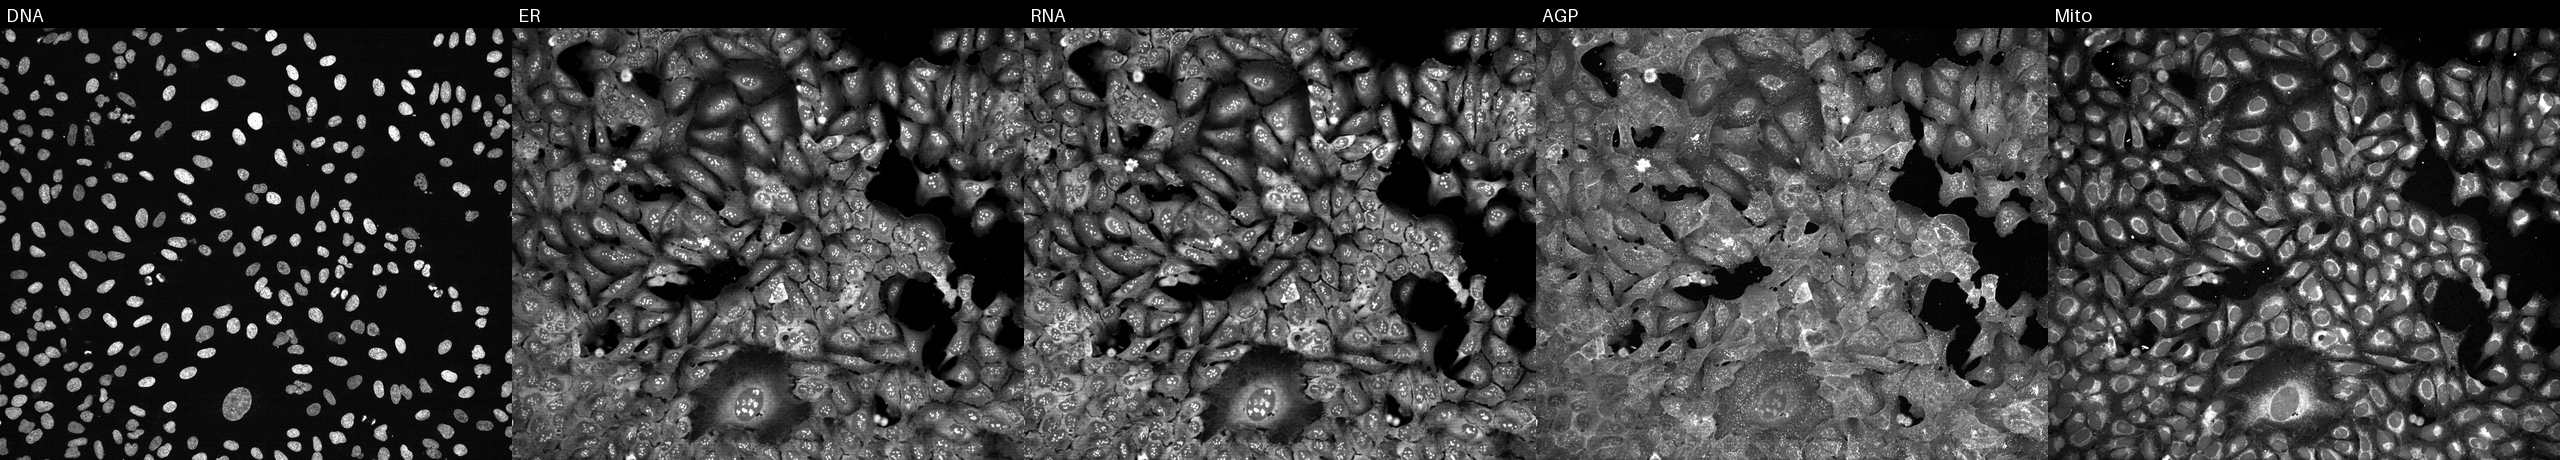
JUMP Cell Painting — CRISPR plate. U2OS cells following CRISPR knockout of PLOD3. Channels (left→right): DNA, ER, RNA, AGP, and Mito.